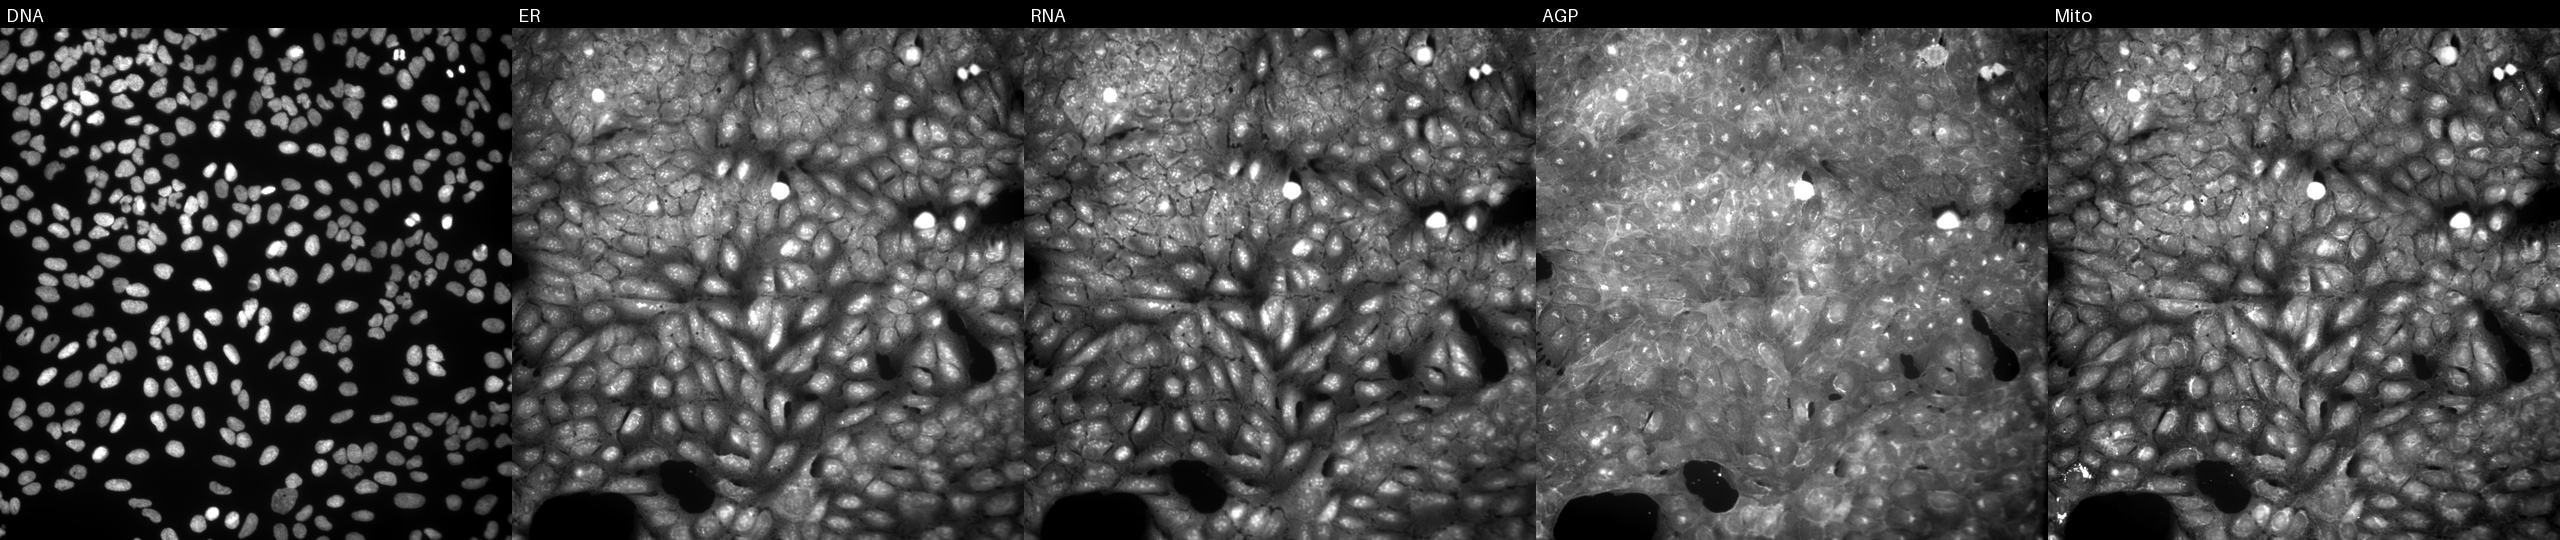
This image strip shows the five Cell Painting channels for a single field of U2OS cells perturbed with a small-molecule compound (InChIKey JVJKKOMCHYRLNY-UHFFFAOYSA-N) (JUMP id JCP2022_042381). Panels show, left to right, DNA (nuclei); ER (endoplasmic reticulum); RNA (nucleoli and cytoplasmic RNA); AGP (actin cytoskeleton, Golgi, and plasma membrane); Mito (mitochondria).